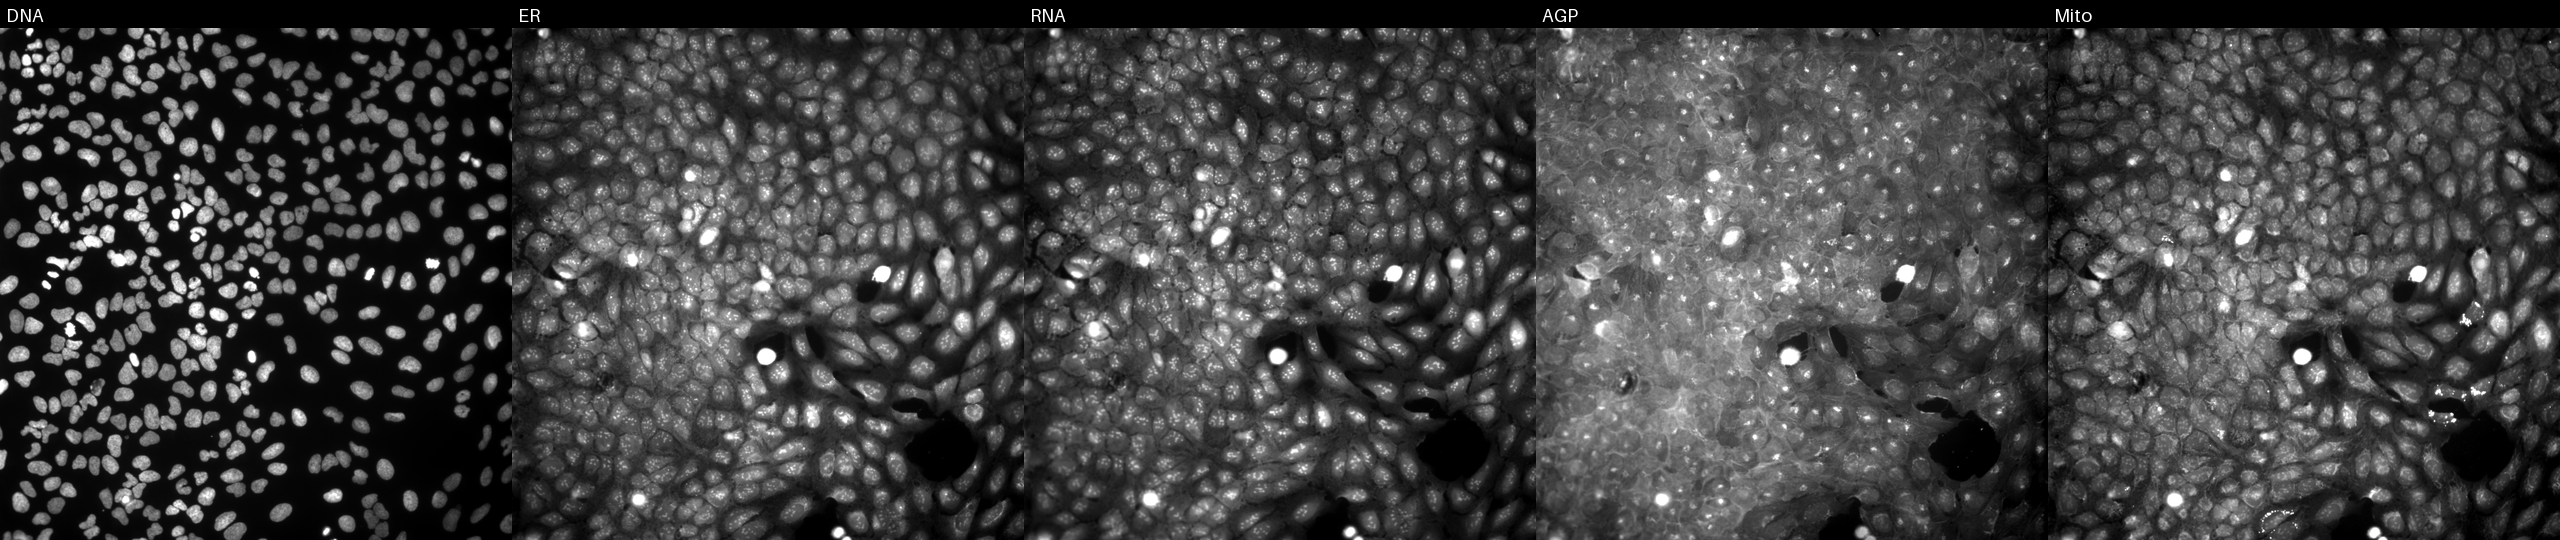
High-content fluorescence microscopy (Cell Painting). Cell line: U2OS. Perturbation: exposed to a small-molecule compound (JUMP id JCP2022_045389). Channels (left→right): DNA, ER, RNA, AGP, and Mito.